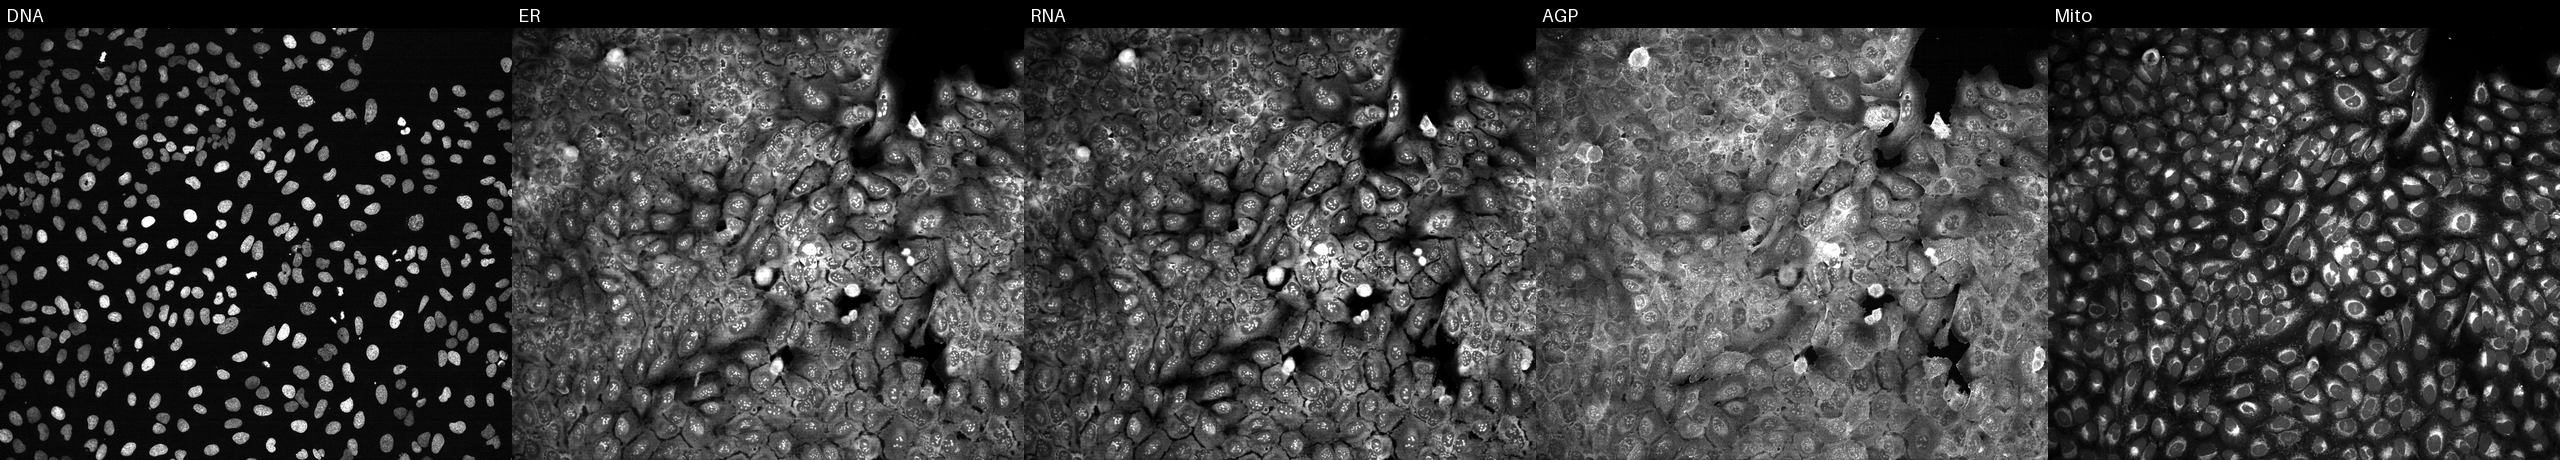
Five-channel Cell Painting image of U2OS cells following CRISPR knockout of NDST3. From left to right: DNA (nuclei); ER (endoplasmic reticulum); RNA (nucleoli and cytoplasmic RNA); AGP (actin cytoskeleton, Golgi, and plasma membrane); Mito (mitochondria). Source 13, plate CP-CC9-R3-02, well L16.